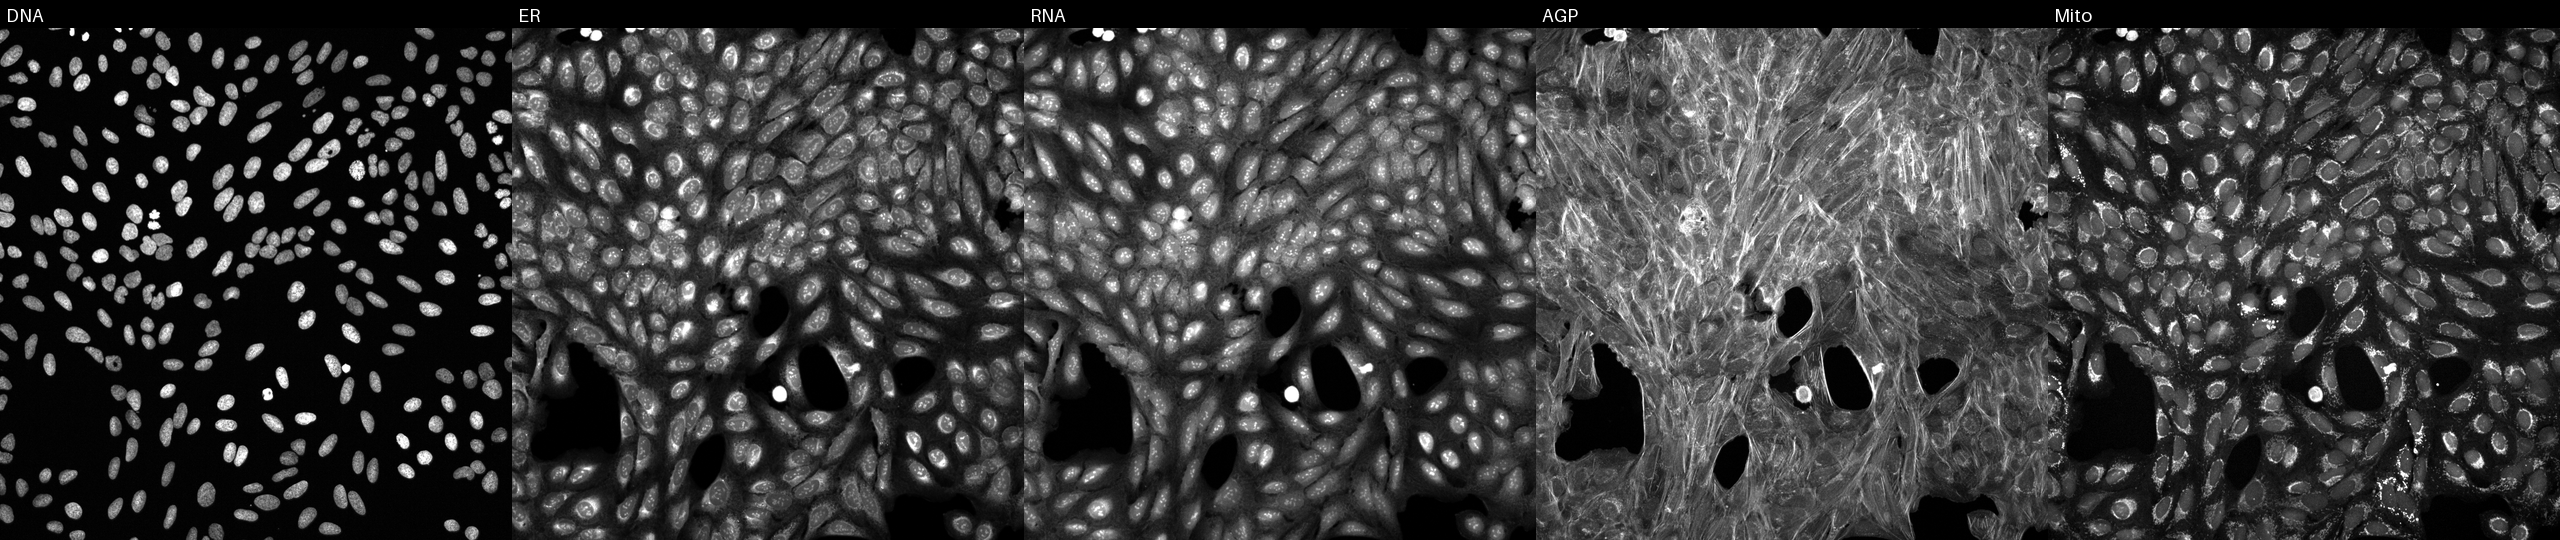
JUMP Cell Painting — COMPOUND plate. U2OS cells treated with dexamethasone (positive-control compound) (JUMP id JCP2022_025848). Panels show, left to right, DNA (nuclei); ER (endoplasmic reticulum); RNA (nucleoli and cytoplasmic RNA); AGP (actin cytoskeleton, Golgi, and plasma membrane); Mito (mitochondria). Source 6, plate 110000293082, well O24.